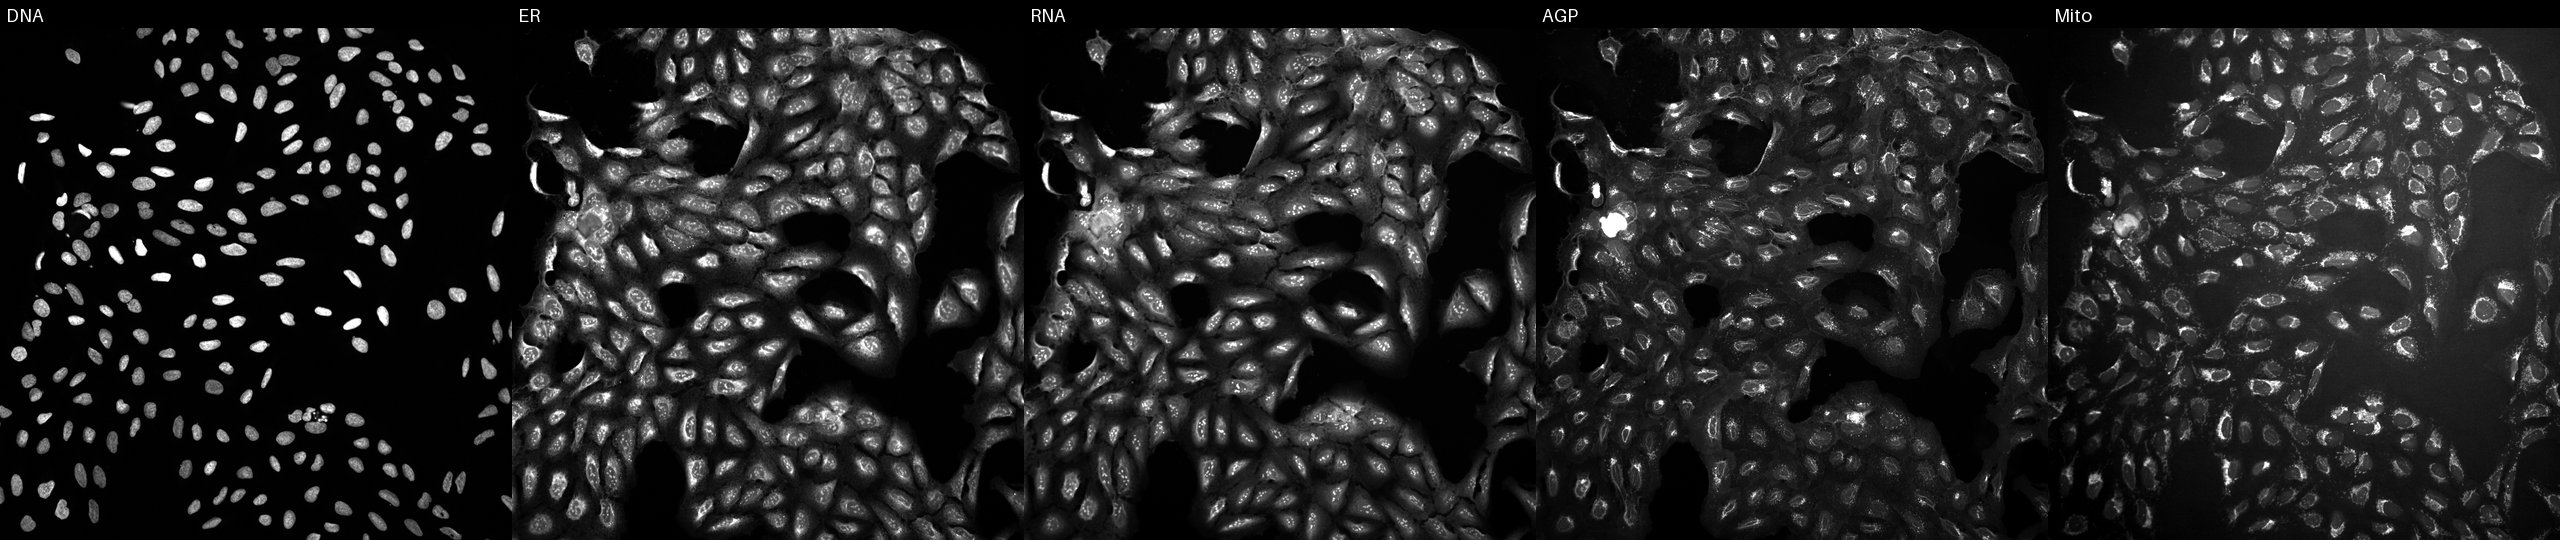
From left to right: DNA, ER, RNA, AGP, and Mito. U2OS osteosarcoma cells treated with a small-molecule compound (InChIKey LGEQQWMQCRIYKG-UHFFFAOYSA-N) [SMILES: CCCCCC=CCC=CCC=CCC=CCCCC(=O)NCCO] (JUMP id JCP2022_049224). Cell Painting assay, JUMP-CP dataset. Source 10, plate Dest210803-153958, well I12.